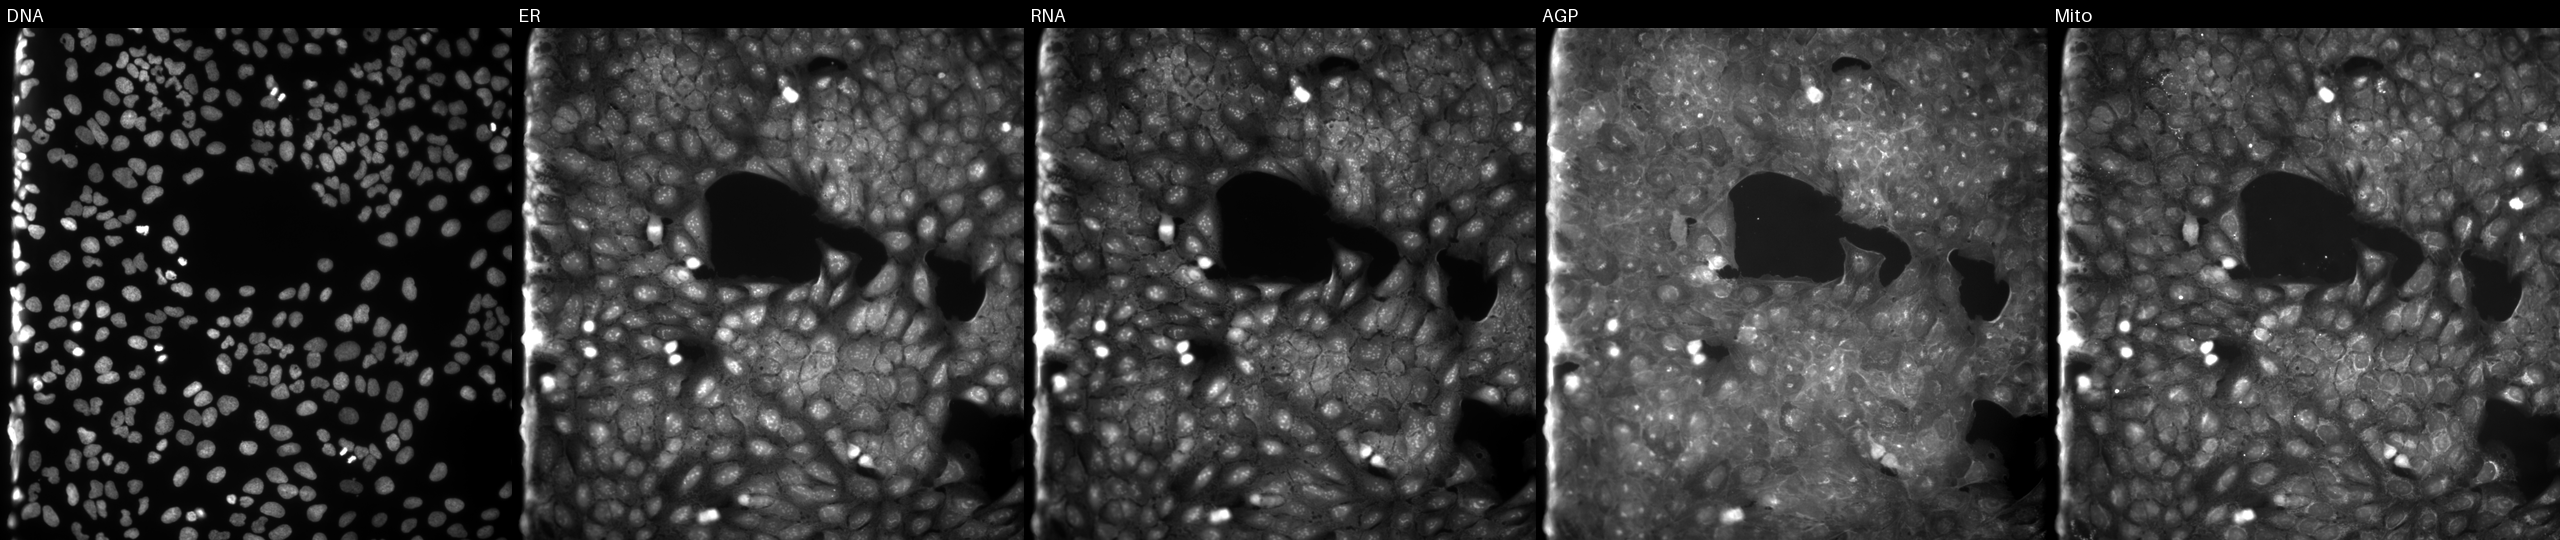
This image strip shows the five Cell Painting channels for a single field of U2OS cells exposed to a small-molecule compound (InChIKey OIPOPDBKNLXADR-UHFFFAOYSA-N) (JUMP id JCP2022_064040). From left to right: DNA, ER, RNA, AGP, and Mito.